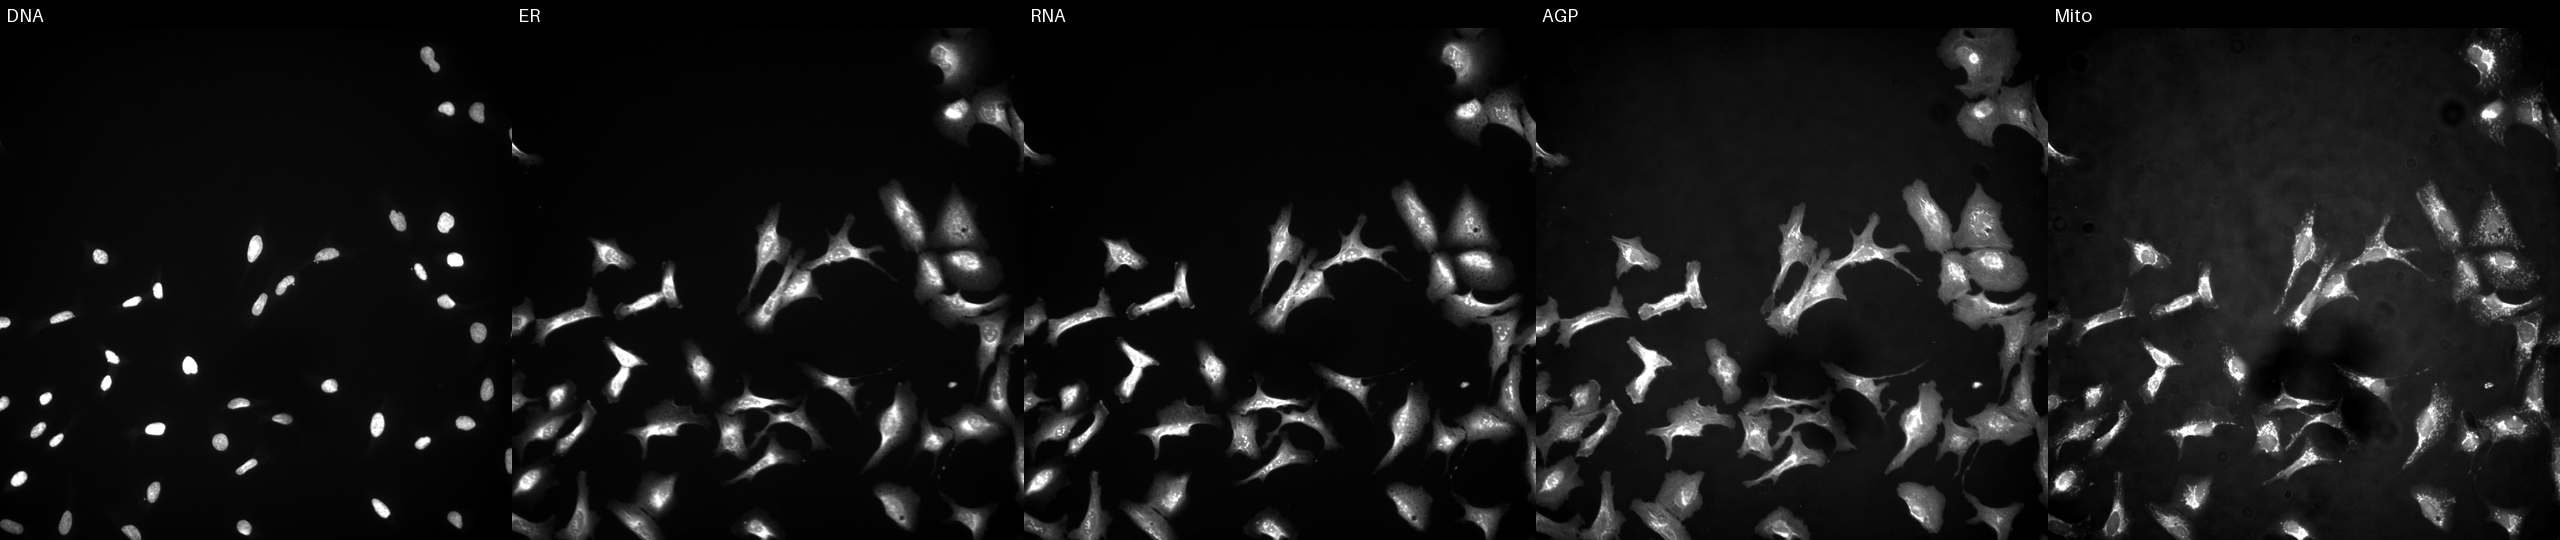
The five panels, left to right, show DNA, ER, RNA, AGP, and Mito. U2OS osteosarcoma cells with CDC16 overexpressed (ORF) (JUMP id JCP2022_906845). Cell Painting assay, JUMP-CP dataset. Source 4, plate BR00124790, well N13.